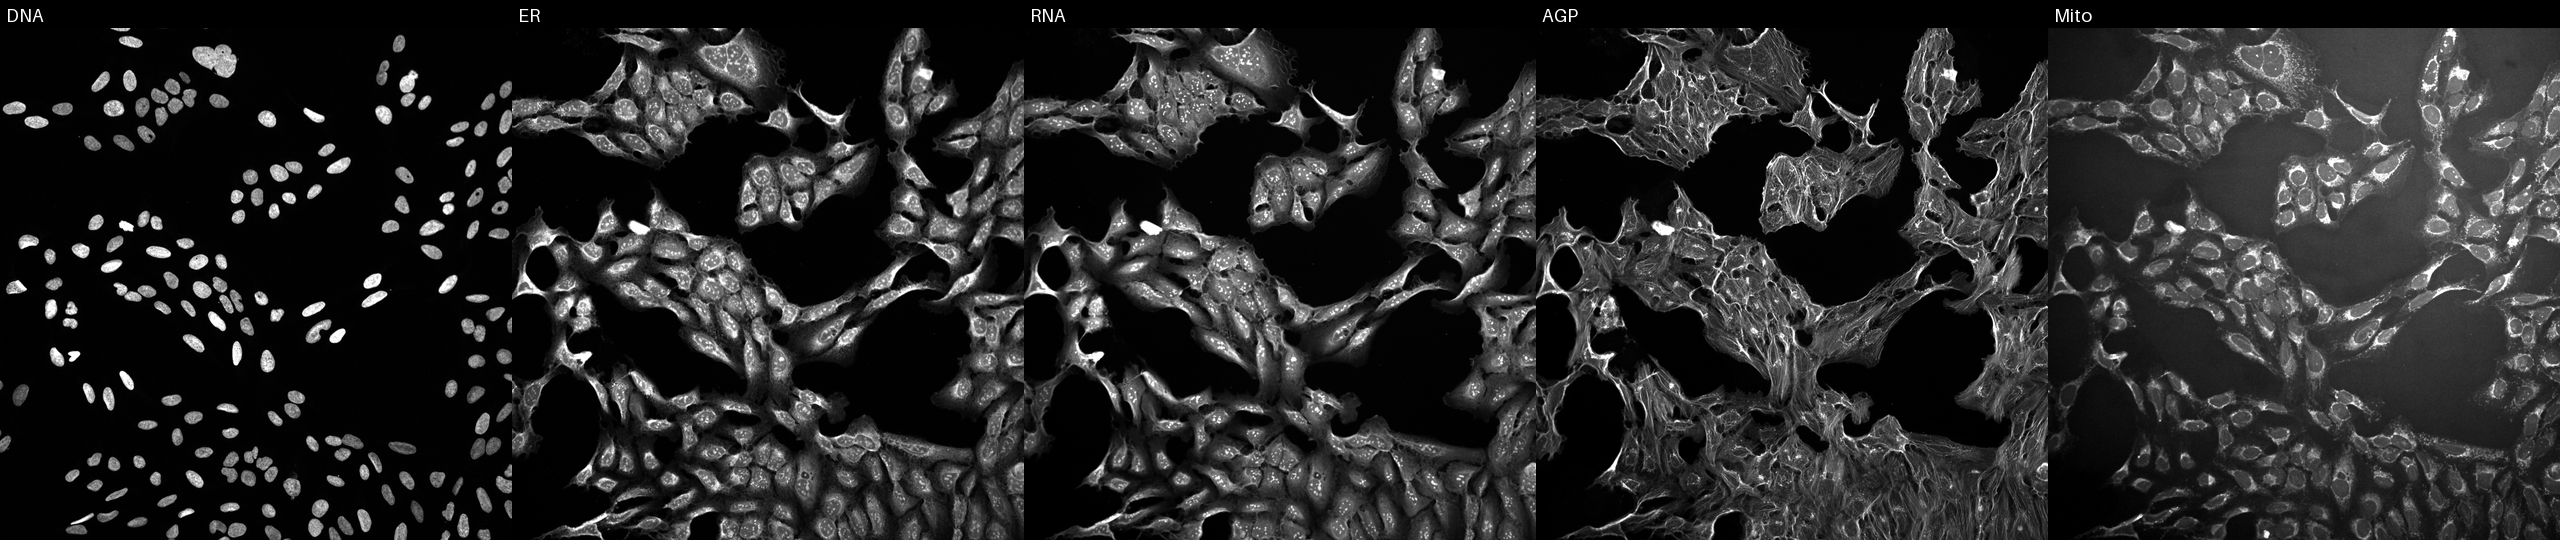
JUMP Cell Painting — TARGET2 plate. U2OS cells perturbed with a small-molecule compound (InChIKey FNHKPVJBJVTLMP-UHFFFAOYSA-N) [SMILES: CNC(=O)c1cc(Oc2ccc(NC(=O)Nc3ccc(Cl)c(C(F)(F)F)c3)c(F)c2)ccn1] (JUMP id JCP2022_021751). From left to right: Hoechst 33342, concanavalin A, SYTO 14, phalloidin and WGA, MitoTracker.